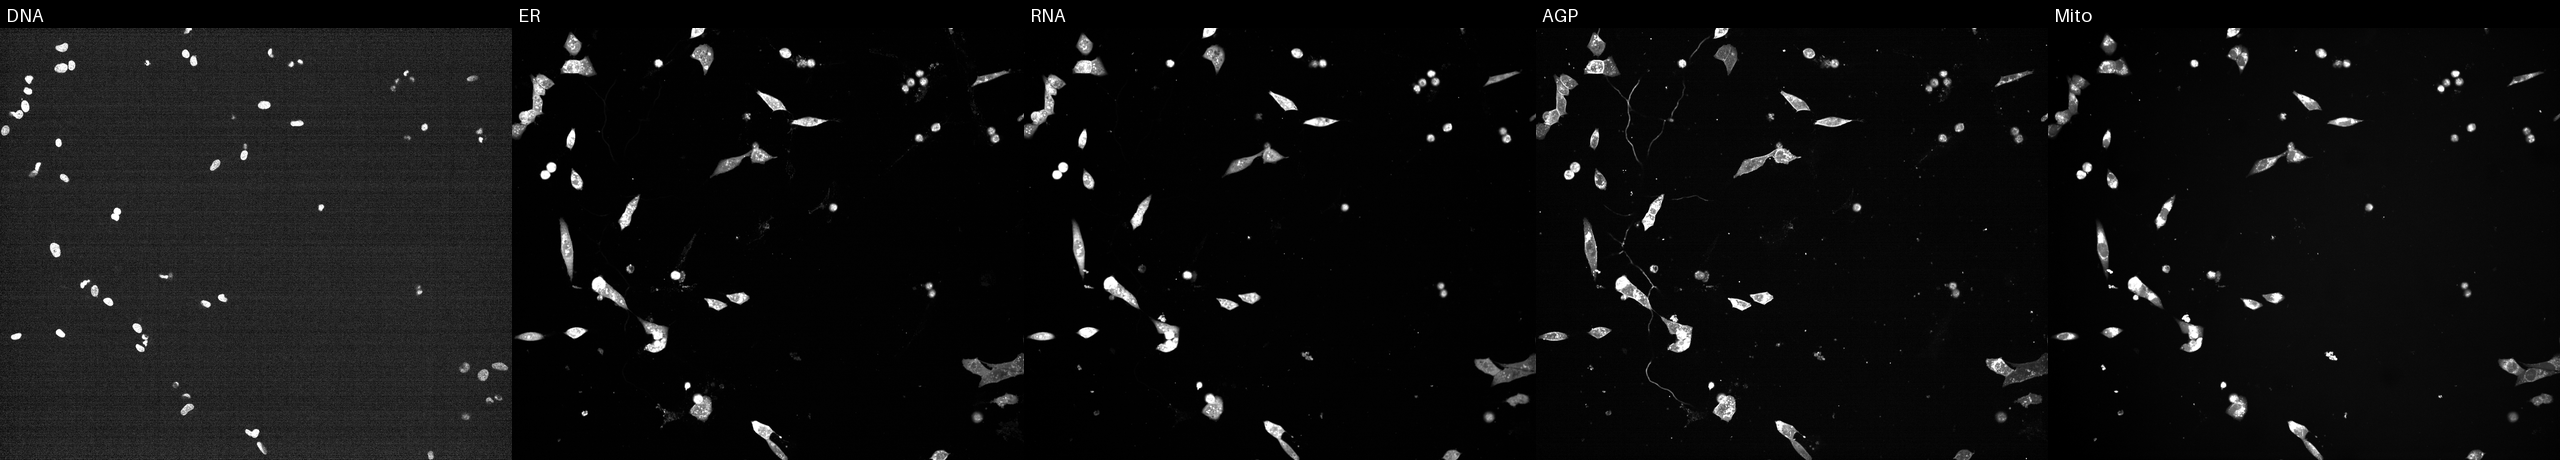
U2OS cells, Cell Painting assay, treated with a small-molecule compound (InChIKey KJNNWYBAOPXVJY-UHFFFAOYSA-N). The five panels, left to right, show Hoechst 33342, concanavalin A, SYTO 14, phalloidin and WGA, MitoTracker. Each panel is percentile-stretched 16-bit fluorescence. Source 7, plate CP1-SC1-25, well E20.